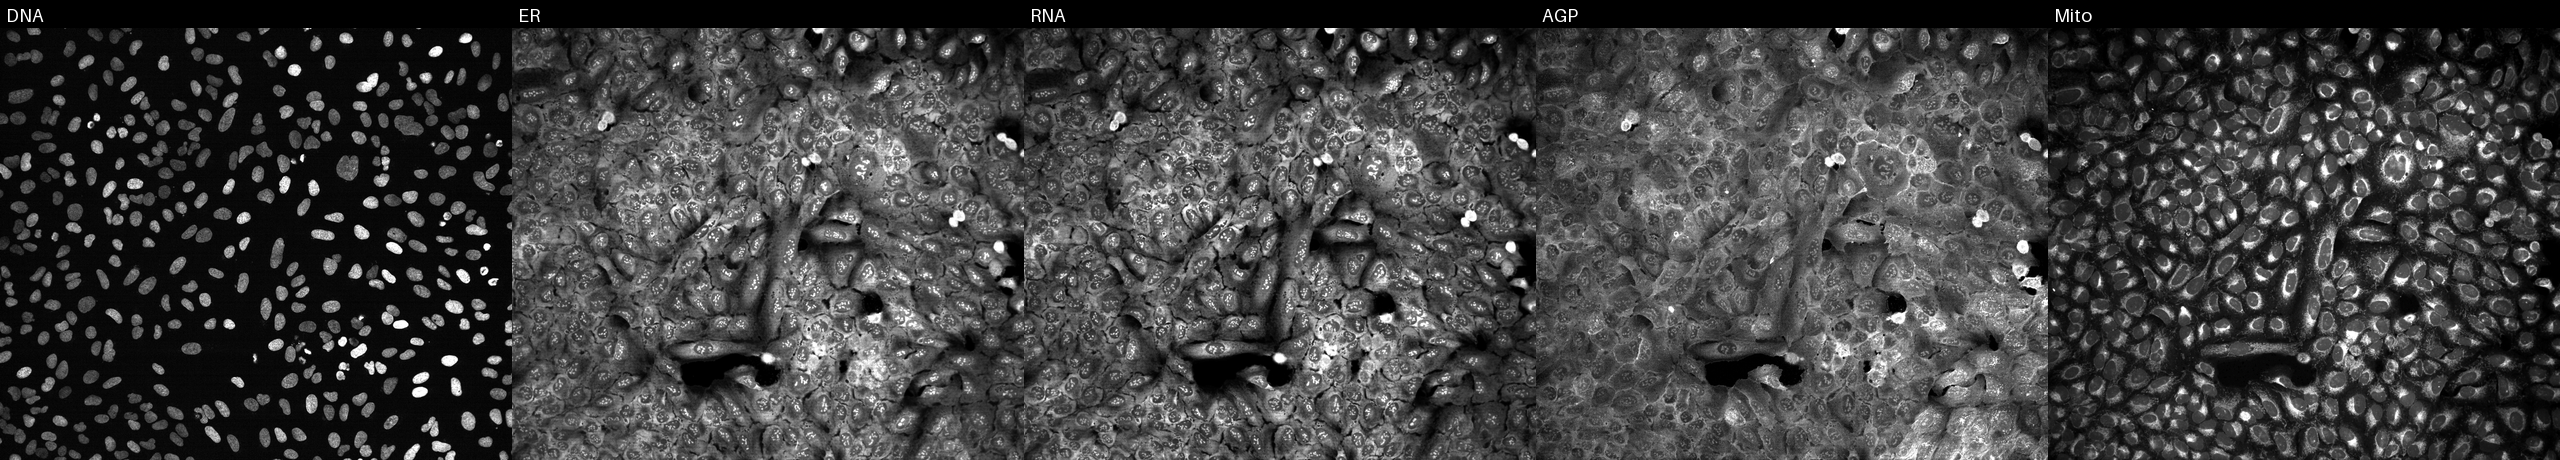
High-content fluorescence microscopy (Cell Painting). Cell line: U2OS. Perturbation: CRISPR-edited to disrupt ACSL3 (JUMP id JCP2022_800141). The five panels, left to right, show Hoechst 33342, concanavalin A, SYTO 14, phalloidin and WGA, MitoTracker.